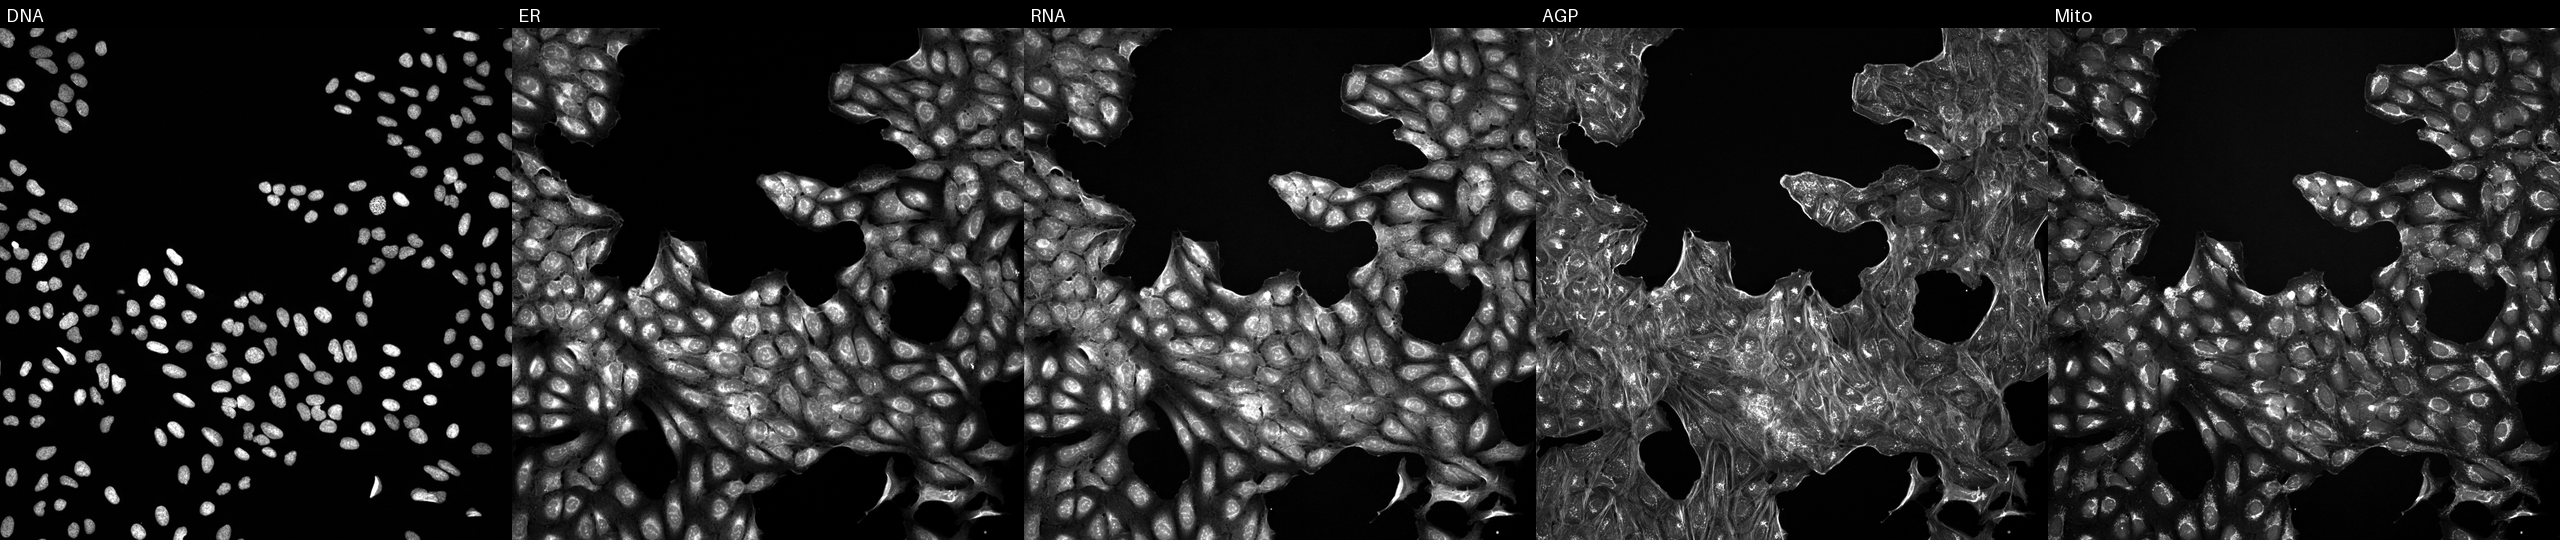
This image strip shows the five Cell Painting channels for a single field of U2OS cells perturbed with a small-molecule compound. The five panels, left to right, show DNA (nuclei); ER (endoplasmic reticulum); RNA (nucleoli and cytoplasmic RNA); AGP (actin cytoskeleton, Golgi, and plasma membrane); Mito (mitochondria). Source 5, plate ACPJUM012, well C04.